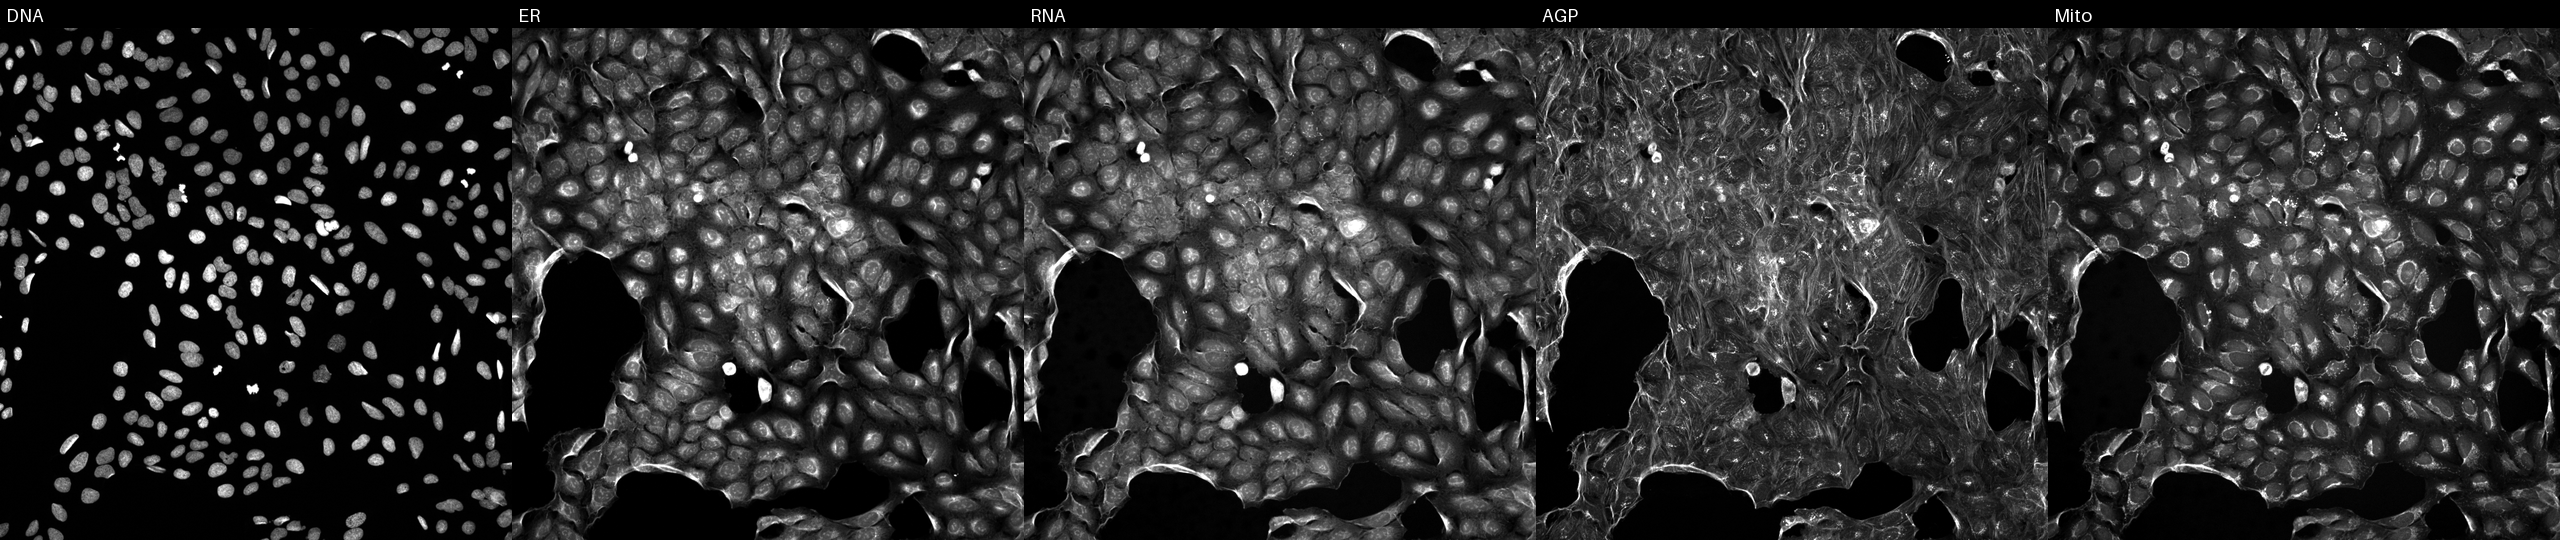
JUMP Cell Painting — TARGET2 plate. U2OS cells perturbed with a small-molecule compound (JUMP id JCP2022_022191). Panels show, left to right, Hoechst 33342, concanavalin A, SYTO 14, phalloidin and WGA, MitoTracker. Source 5, plate ACPJUM012, well O04.